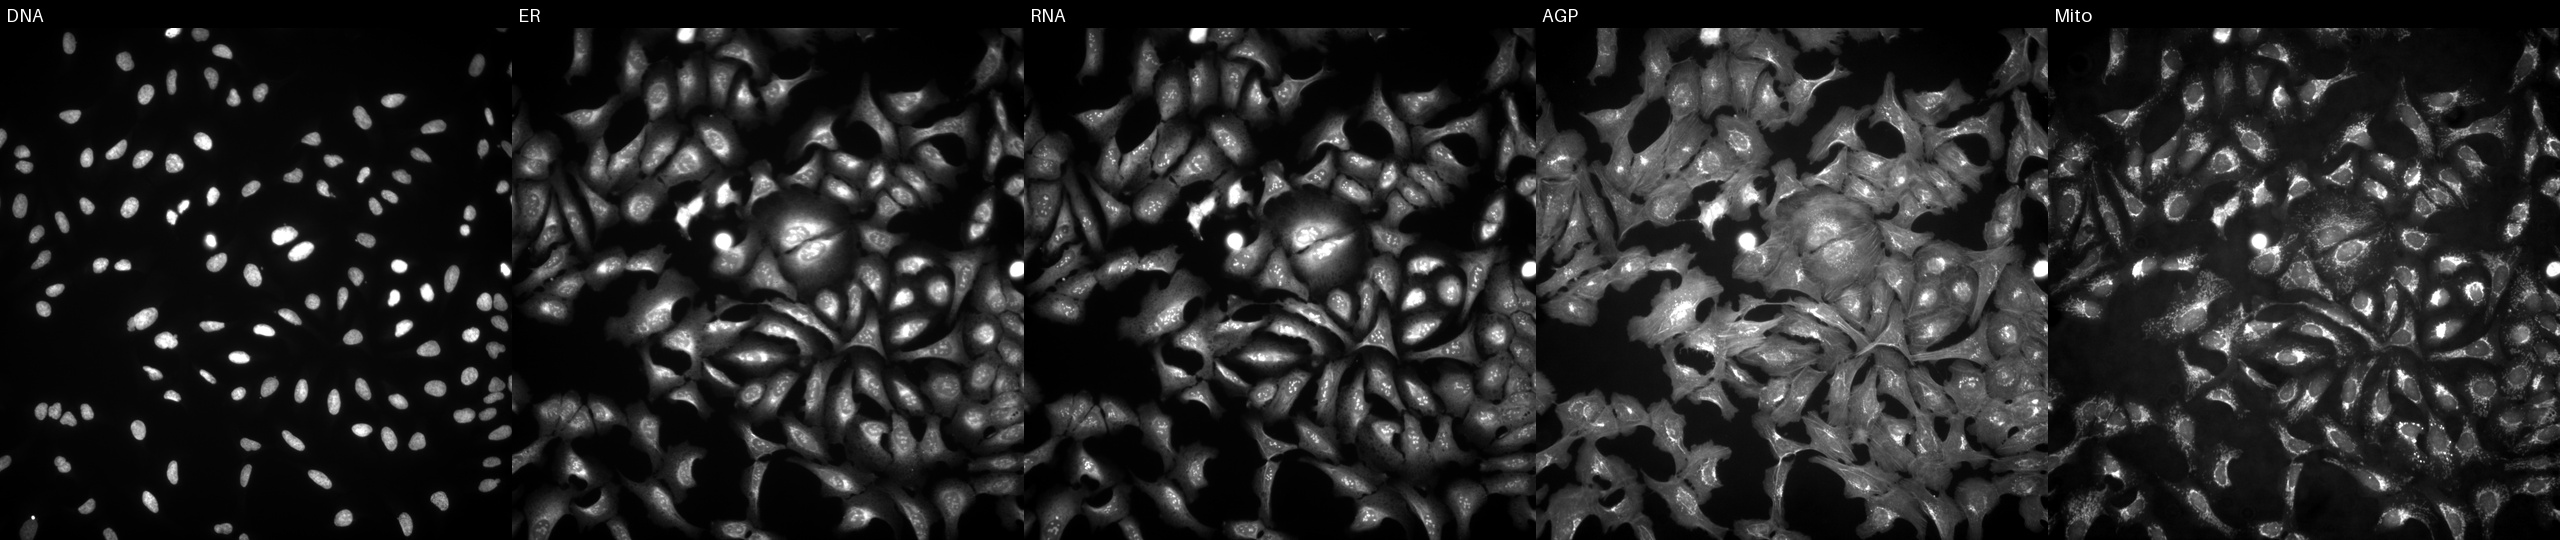
JUMP Cell Painting — ORF plate. U2OS cells overexpressing IGIP via ORF transduction (JUMP id JCP2022_912773). Channels (left→right): DNA, ER, RNA, AGP, and Mito.